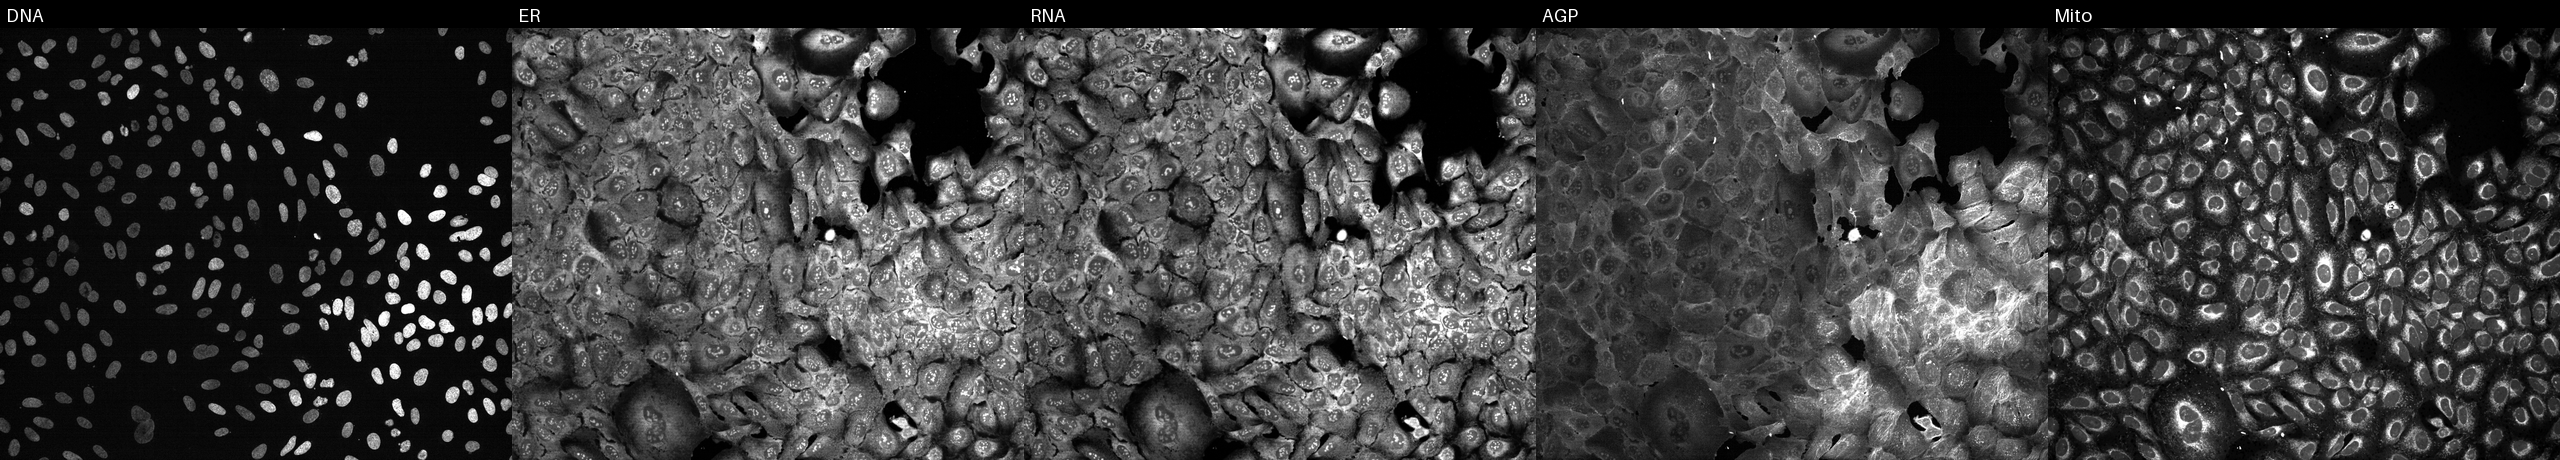
U2OS cells, Cell Painting assay, with ICT1 knocked out by CRISPR (JUMP id JCP2022_803314). From left to right: DNA, ER, RNA, AGP, and Mito. Each panel is percentile-stretched 16-bit fluorescence. Source 13, plate CP-CC9-R2-01, well B05.